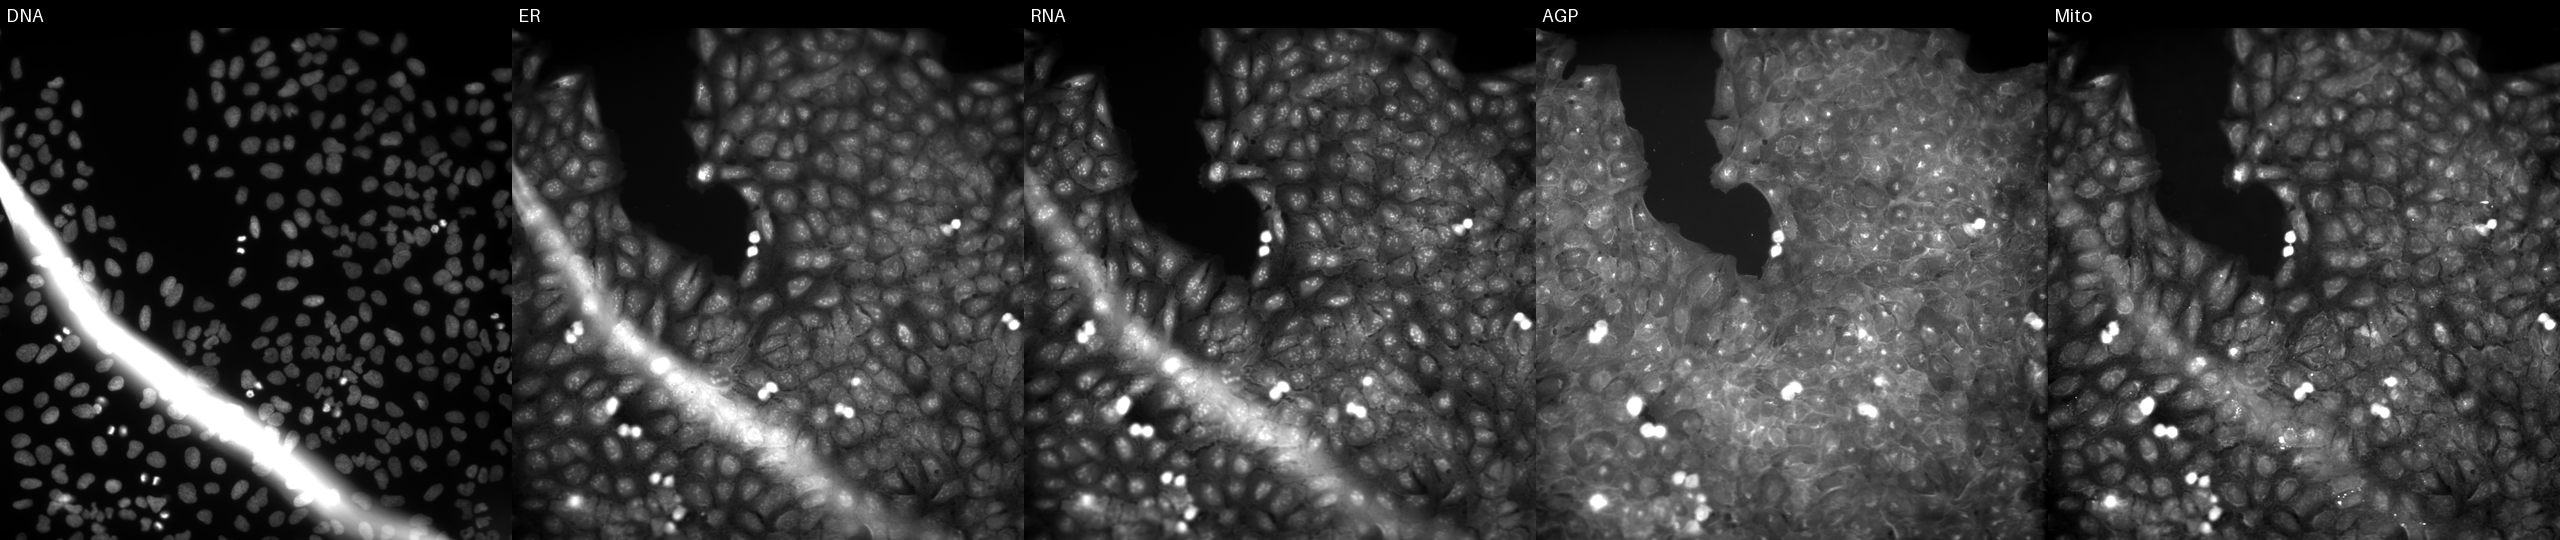
The five panels, left to right, show DNA, ER, RNA, AGP, and Mito. U2OS osteosarcoma cells perturbed with a small-molecule compound. Cell Painting assay, JUMP-CP dataset.